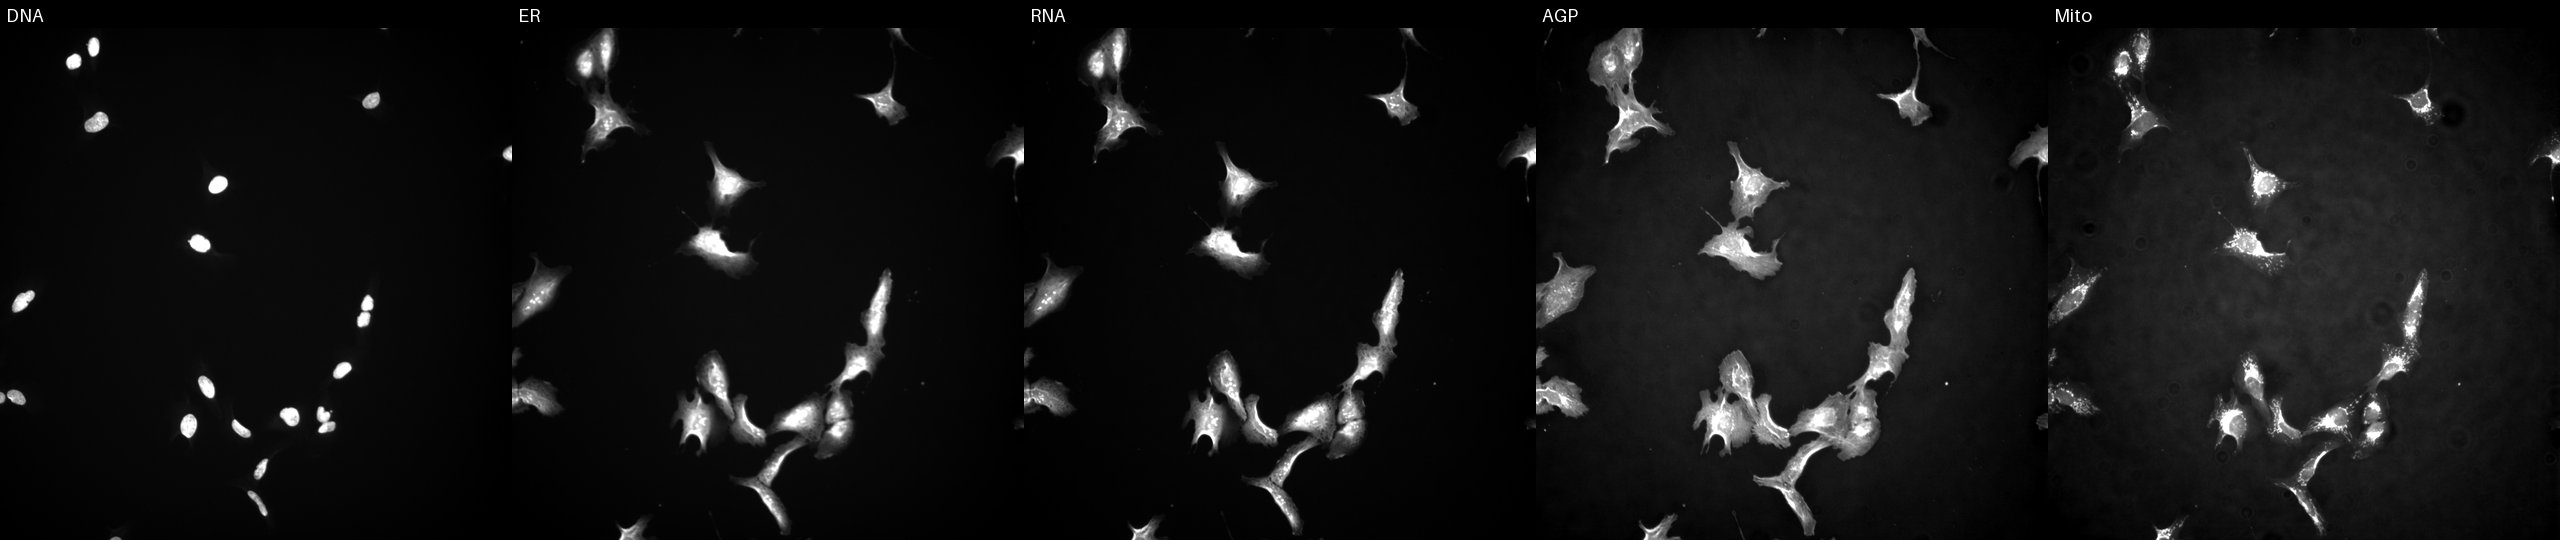
High-content fluorescence microscopy (Cell Painting). Cell line: U2OS. Perturbation: transduced with an ORF construct for TRIM32 (JUMP id JCP2022_902538). From left to right: DNA, ER, RNA, AGP, and Mito. Source 4, plate BR00117035, well N10.